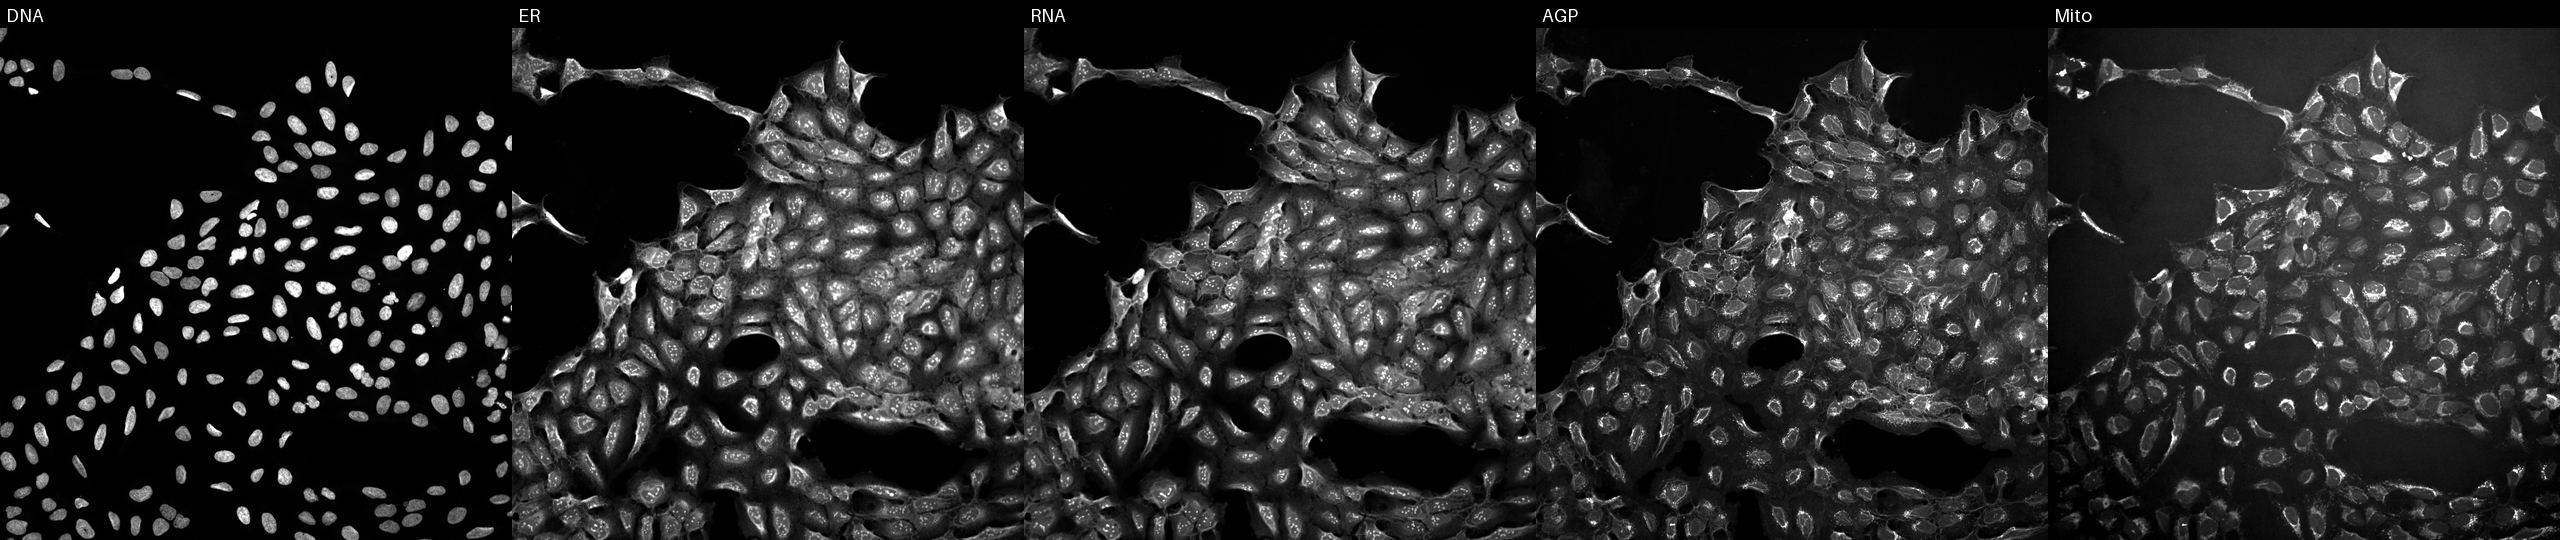
U2OS cells, Cell Painting assay, exposed to a small-molecule compound (InChIKey XEYBRNLFEZDVAW-UHFFFAOYSA-N) (JUMP id JCP2022_103217). Panels show, left to right, DNA, ER, RNA, AGP, and Mito. Each panel is percentile-stretched 16-bit fluorescence.